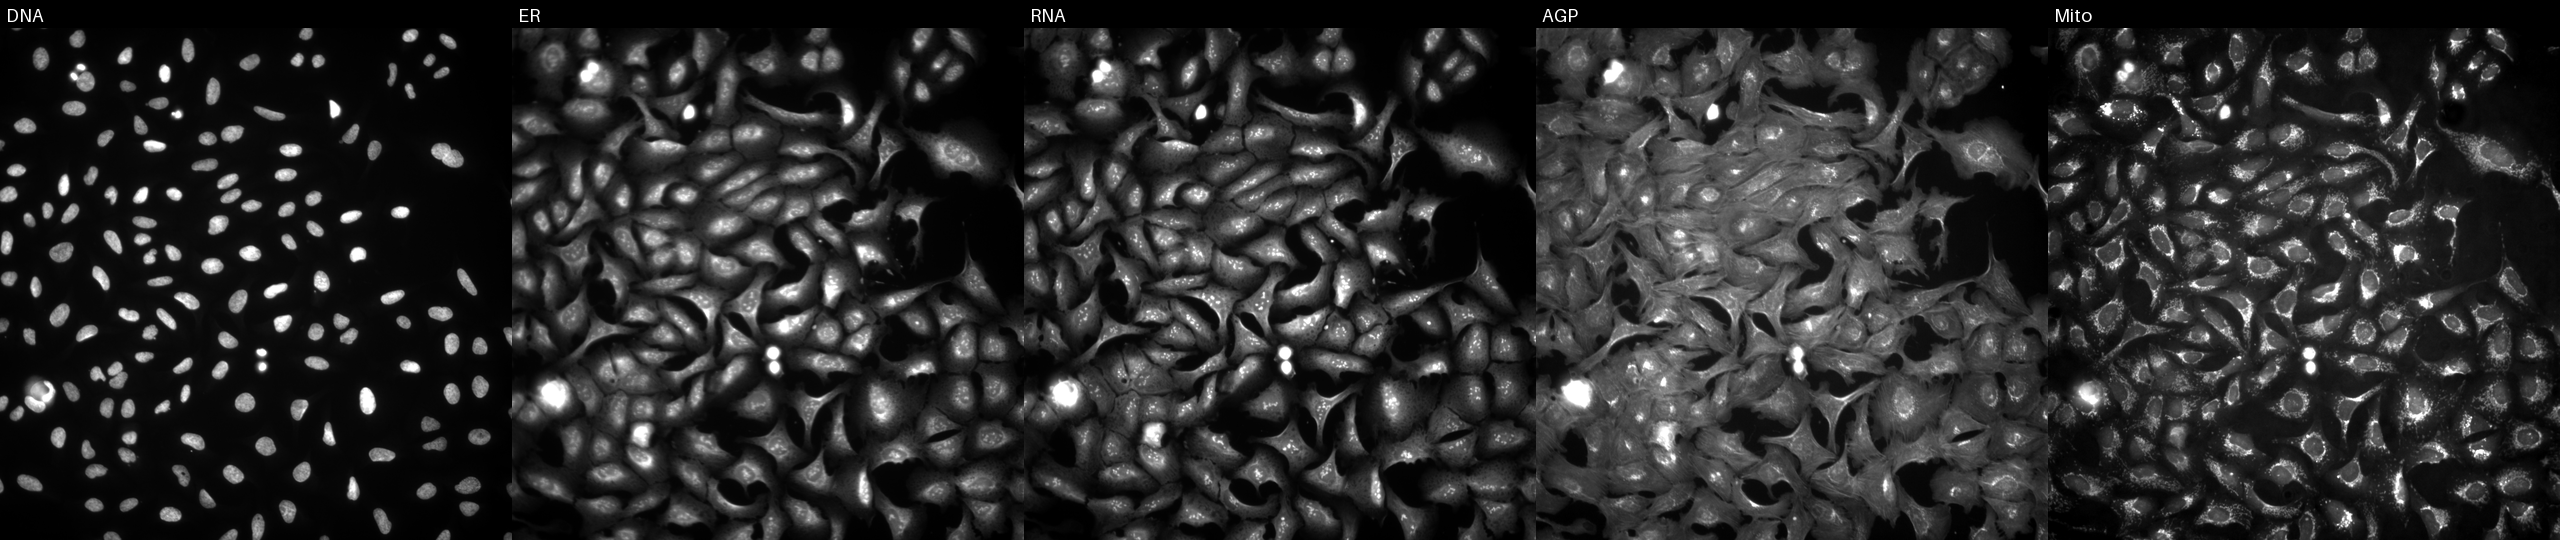
High-content fluorescence microscopy (Cell Painting). Cell line: U2OS. Perturbation: transduced with an ORF construct for TRIM11 (JUMP id JCP2022_911859). Channels (left→right): Hoechst 33342, concanavalin A, SYTO 14, phalloidin and WGA, MitoTracker.